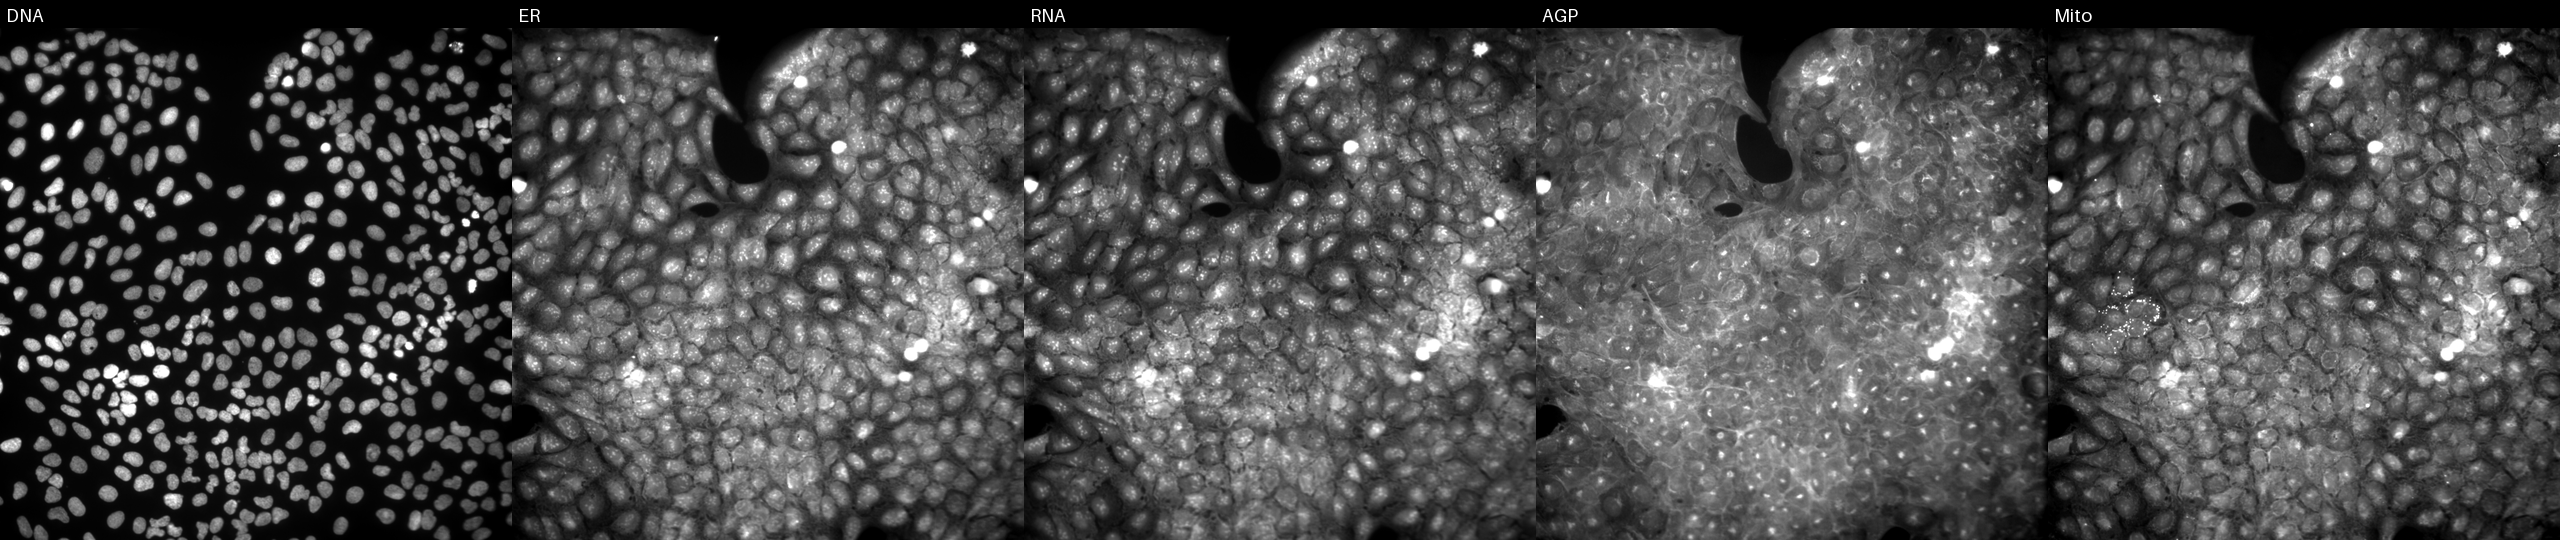
High-content fluorescence microscopy (Cell Painting). Cell line: U2OS. Perturbation: perturbed with a small-molecule compound (InChIKey ZZKICRNCEDNQCR-UHFFFAOYSA-N) (JUMP id JCP2022_116655). Panels show, left to right, DNA (nuclei); ER (endoplasmic reticulum); RNA (nucleoli and cytoplasmic RNA); AGP (actin cytoskeleton, Golgi, and plasma membrane); Mito (mitochondria).